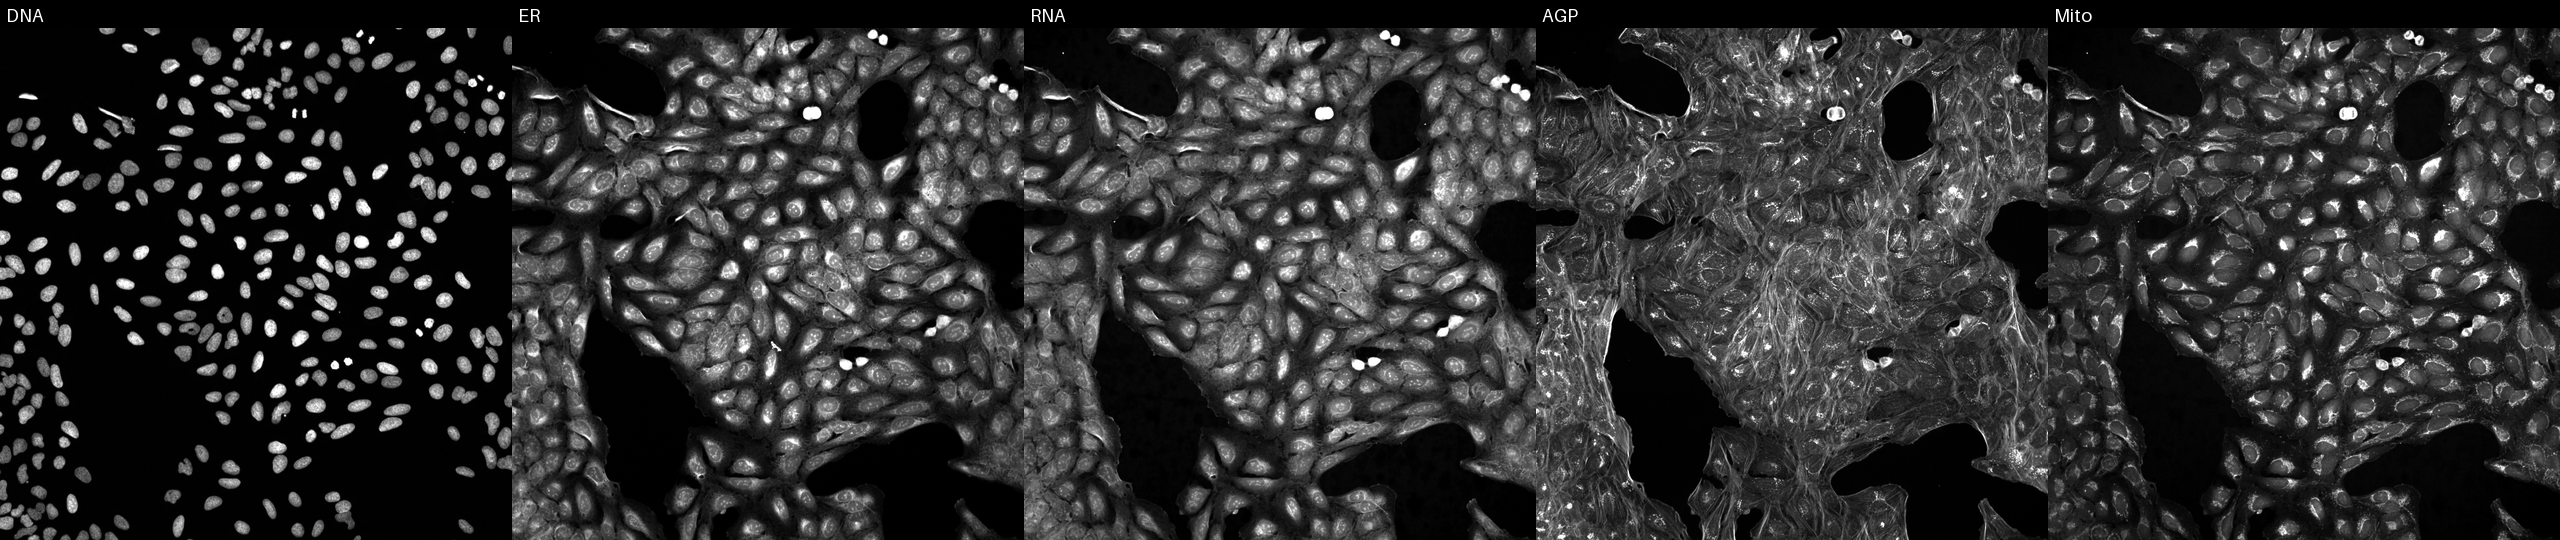
This image strip shows the five Cell Painting channels for a single field of U2OS cells treated with DMSO vehicle only (negative control). Channels (left→right): DNA, ER, RNA, AGP, and Mito. Source 5, plate ACPJUM012, well D22.